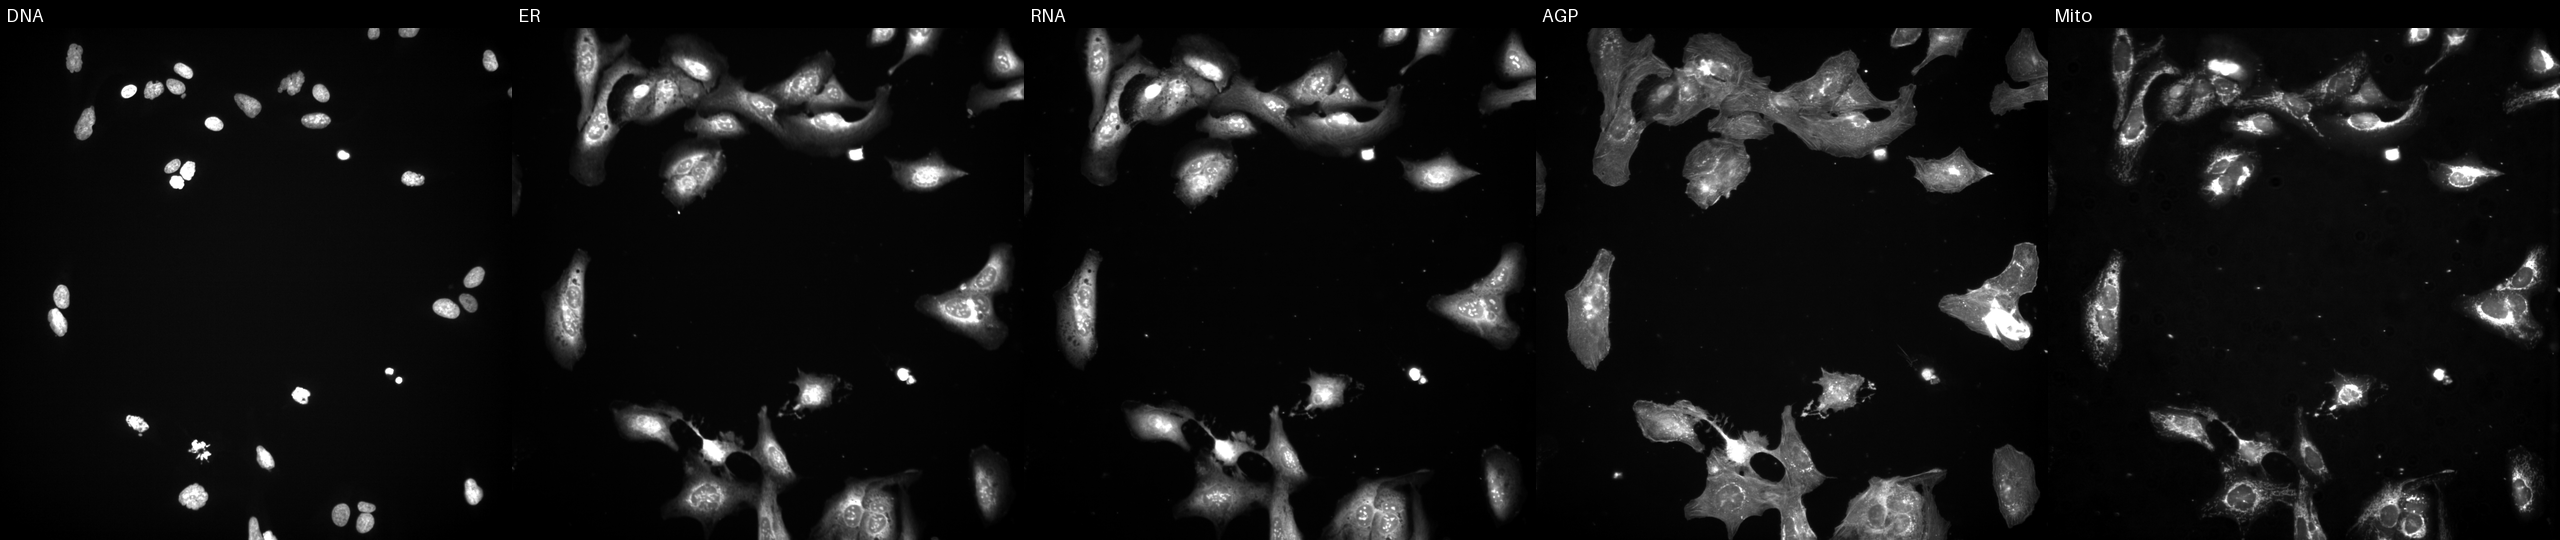
This image strip shows the five Cell Painting channels for a single field of U2OS cells exposed to a small-molecule compound (JUMP id JCP2022_027206). Panels show, left to right, DNA (nuclei); ER (endoplasmic reticulum); RNA (nucleoli and cytoplasmic RNA); AGP (actin cytoskeleton, Golgi, and plasma membrane); Mito (mitochondria). Source 3, plate JCPQC052, well G06.